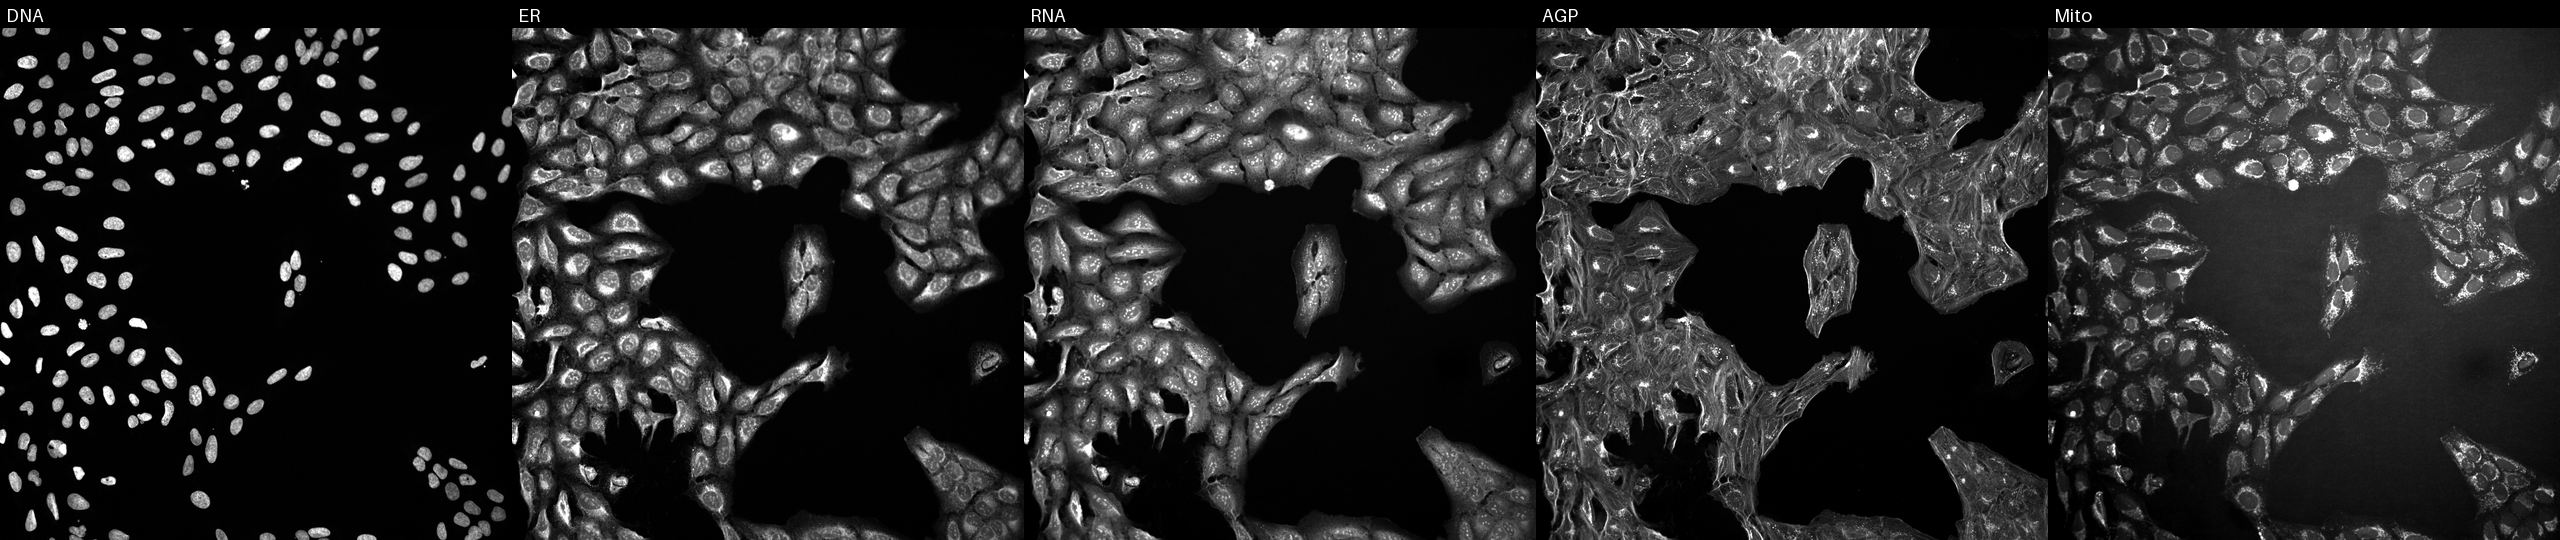
U2OS cells, Cell Painting assay, perturbed with a small-molecule compound (InChIKey XCDDBYPDIDCLLK-UHFFFAOYSA-N) (JUMP id JCP2022_102727). Panels show, left to right, Hoechst 33342, concanavalin A, SYTO 14, phalloidin and WGA, MitoTracker. Each panel is percentile-stretched 16-bit fluorescence.